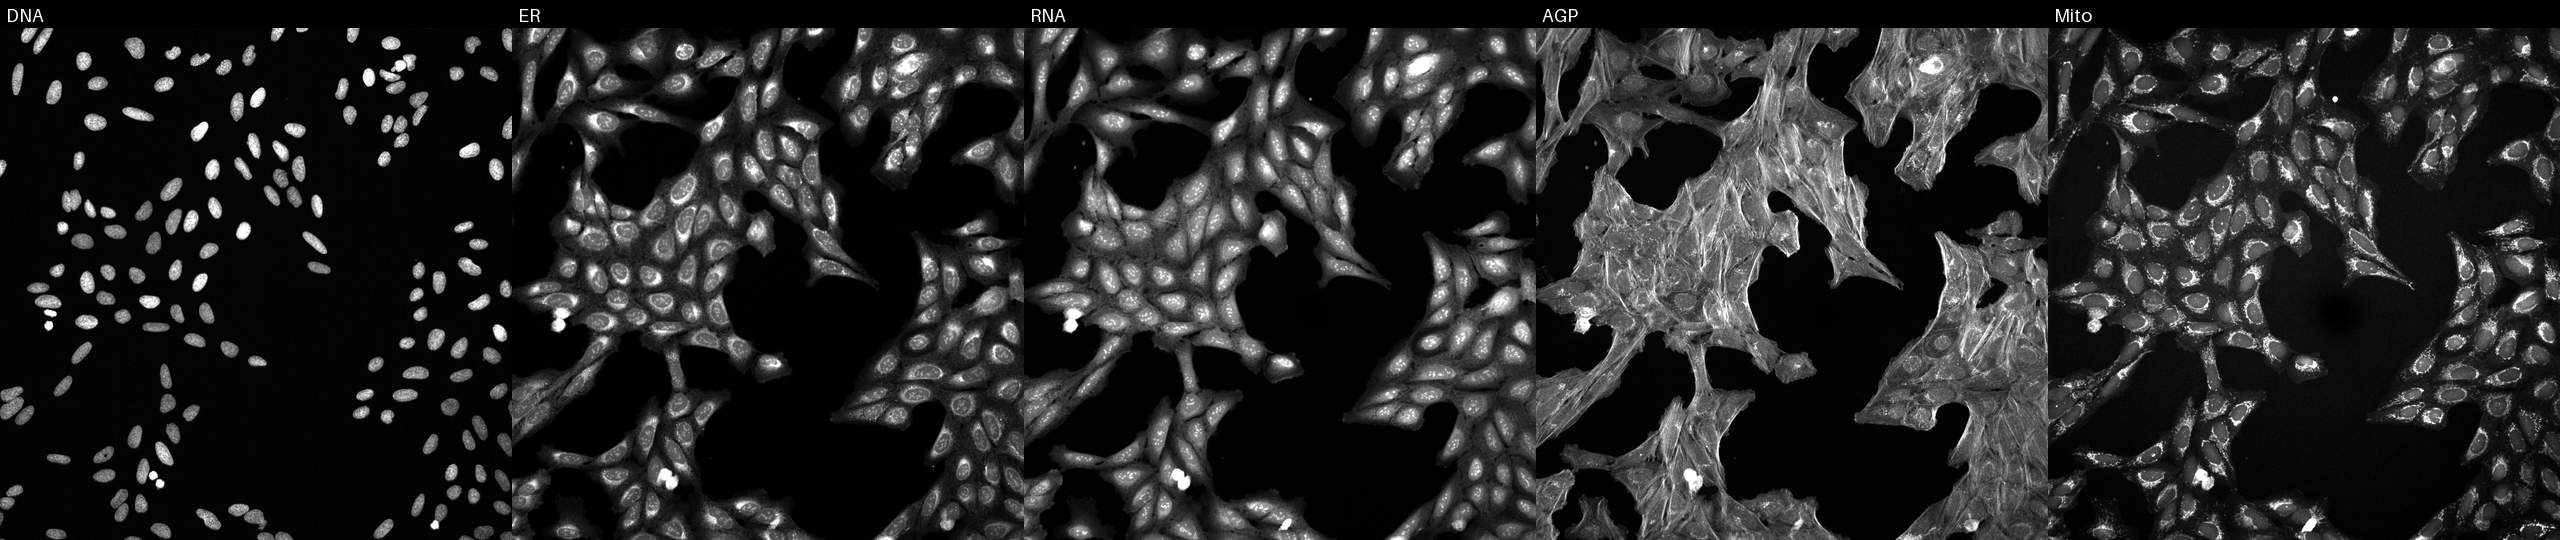
The five panels, left to right, show DNA (nuclei); ER (endoplasmic reticulum); RNA (nucleoli and cytoplasmic RNA); AGP (actin cytoskeleton, Golgi, and plasma membrane); Mito (mitochondria). U2OS osteosarcoma cells treated with dexamethasone (positive-control compound). Cell Painting assay, JUMP-CP dataset. Source 6, plate 110000293083, well C01.